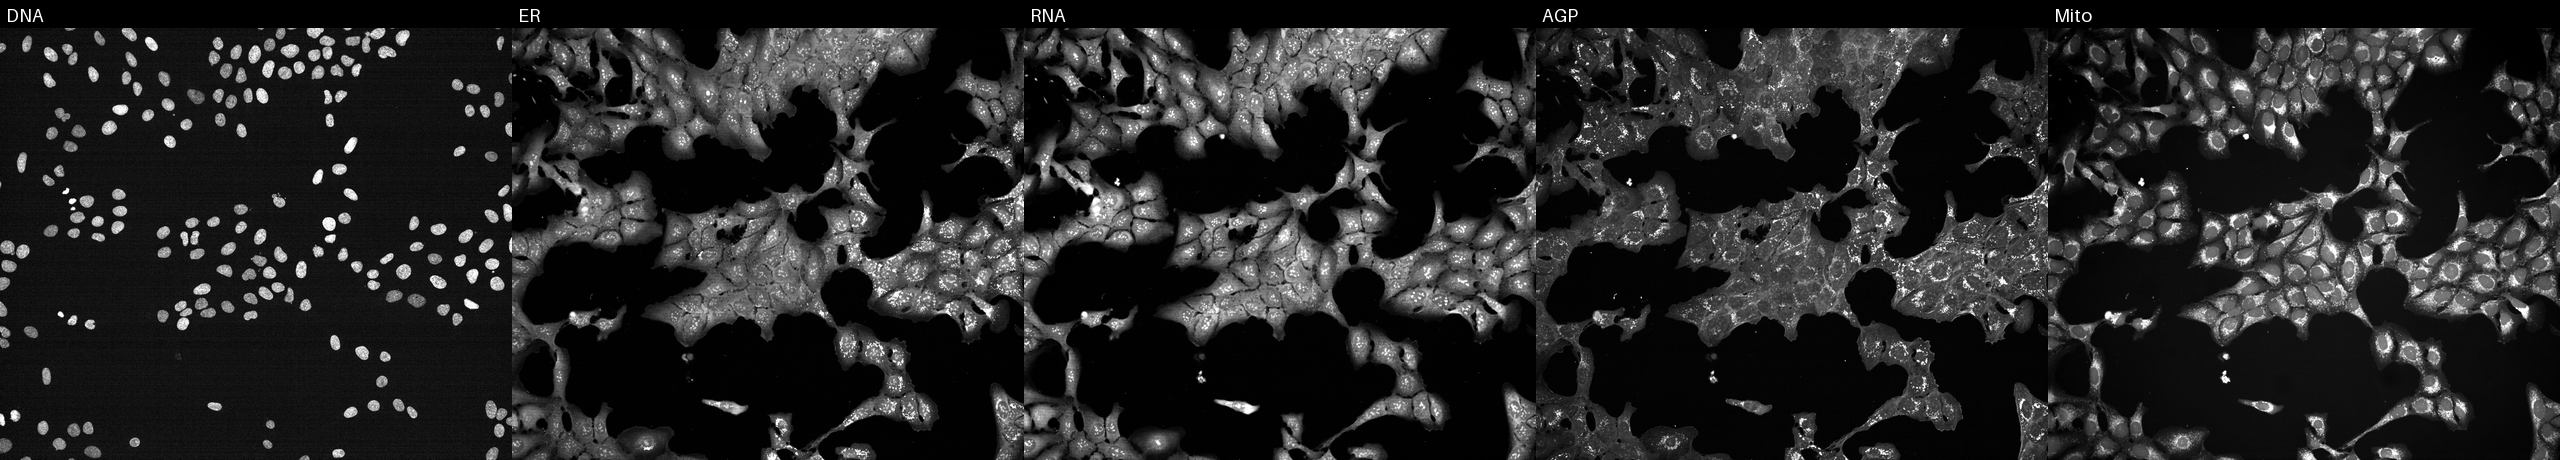
The five panels, left to right, show DNA, ER, RNA, AGP, and Mito. U2OS osteosarcoma cells treated with a small-molecule compound (InChIKey ZYVXTMKTGDARKR-UHFFFAOYSA-N). Cell Painting assay, JUMP-CP dataset.